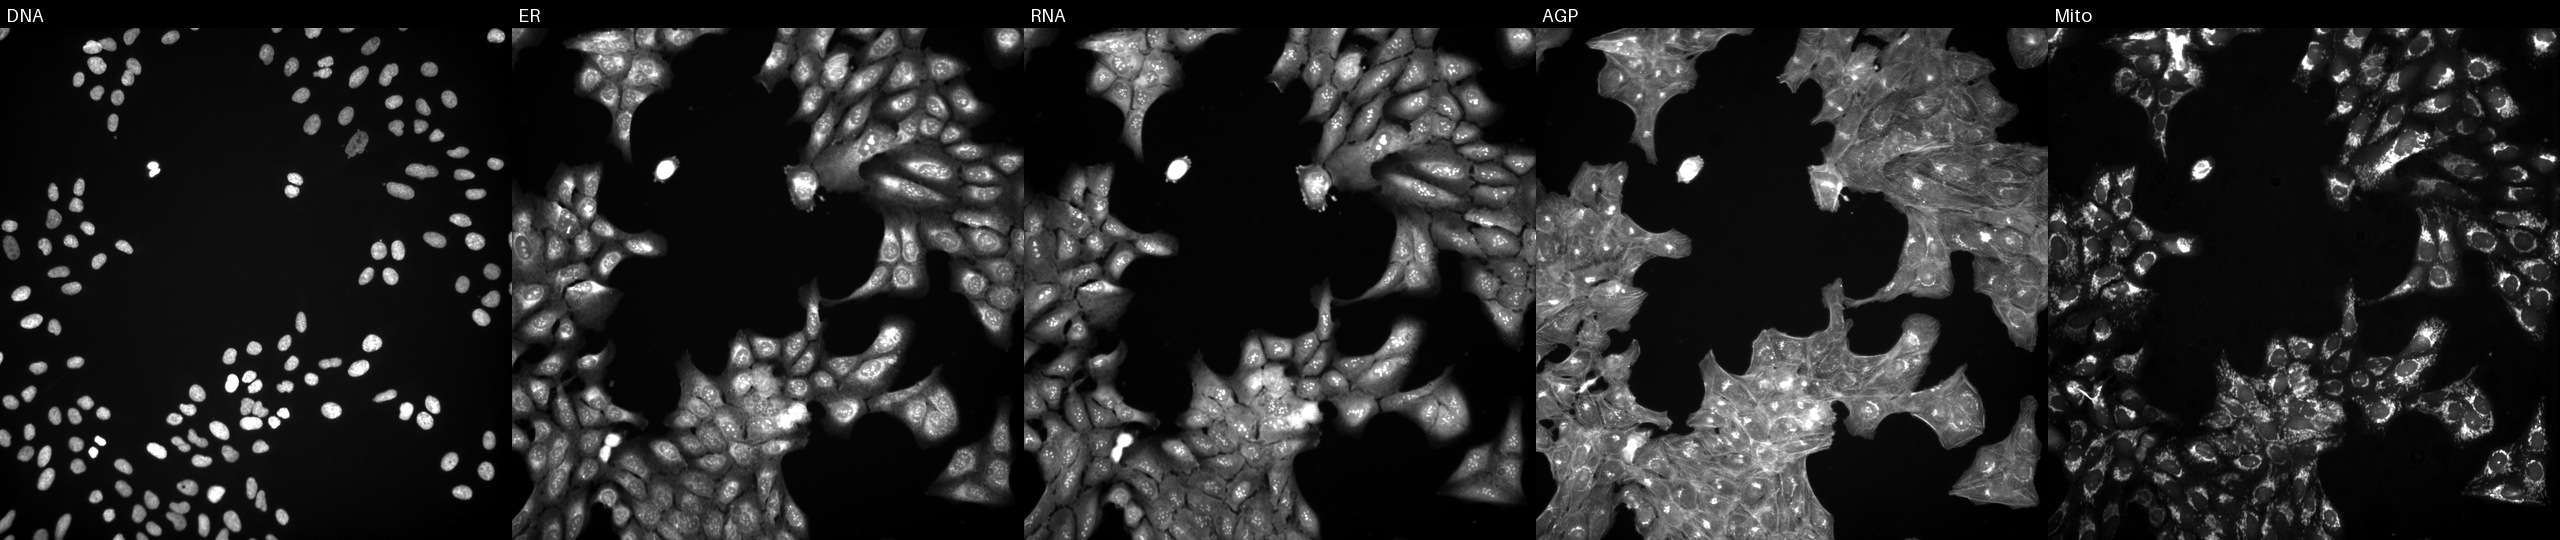
Five-channel Cell Painting image of U2OS cells perturbed with a small-molecule compound (InChIKey KPYSYYIEGFHWSV-UHFFFAOYSA-N) (JUMP id JCP2022_046239). Channels (left→right): DNA, ER, RNA, AGP, and Mito. Source 3, plate JCPQC051, well G13.